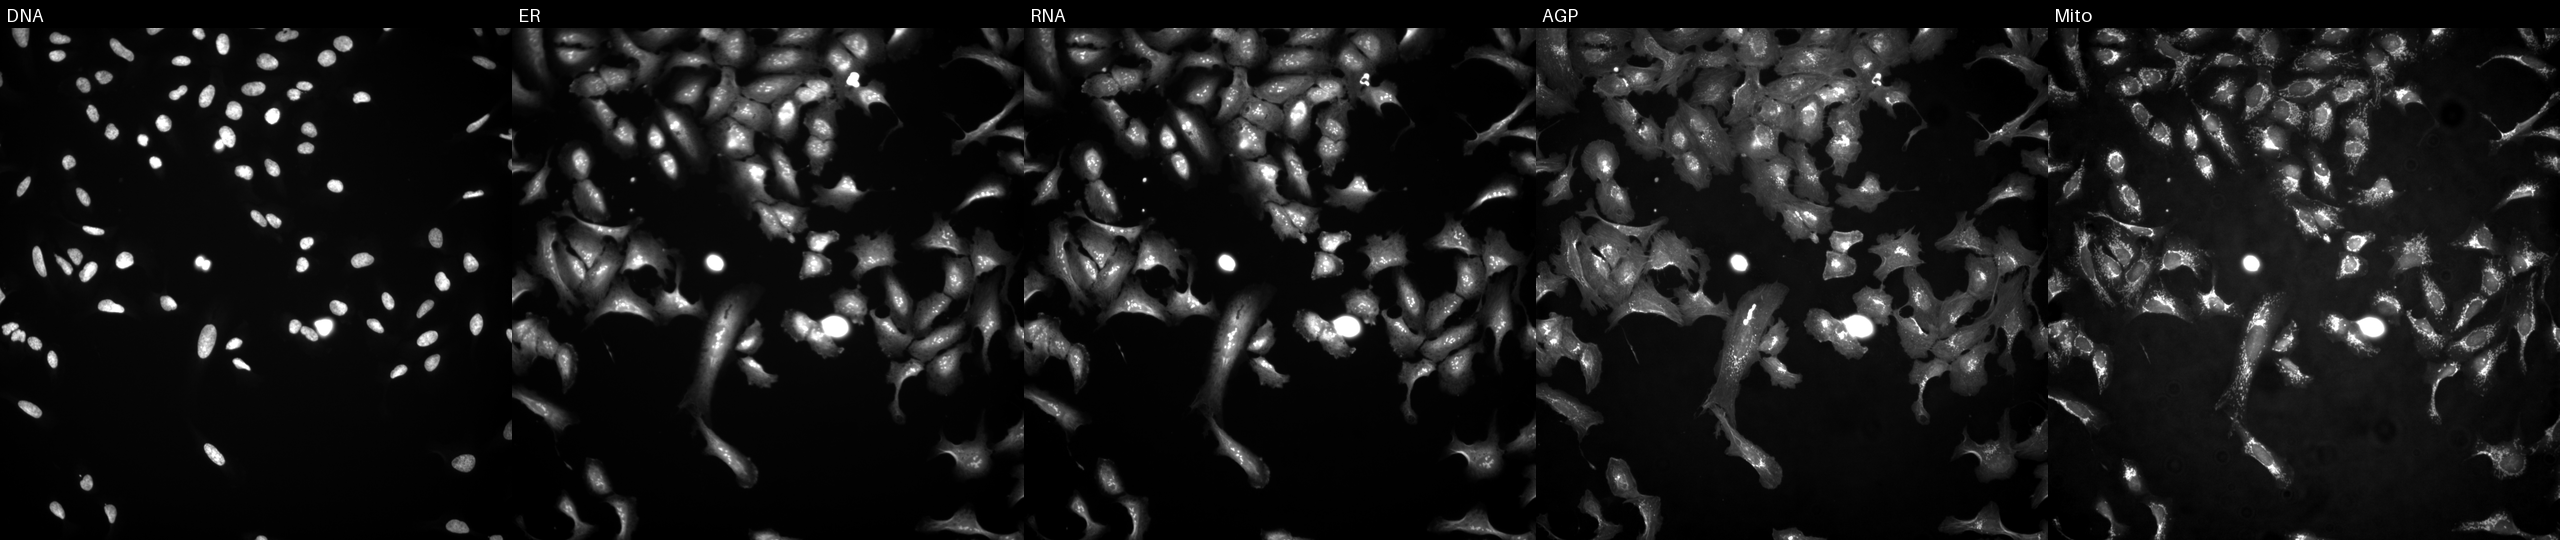
U2OS cells, Cell Painting assay, with ZBTB20 overexpressed (ORF). The five panels, left to right, show DNA (nuclei); ER (endoplasmic reticulum); RNA (nucleoli and cytoplasmic RNA); AGP (actin cytoskeleton, Golgi, and plasma membrane); Mito (mitochondria). Each panel is percentile-stretched 16-bit fluorescence.